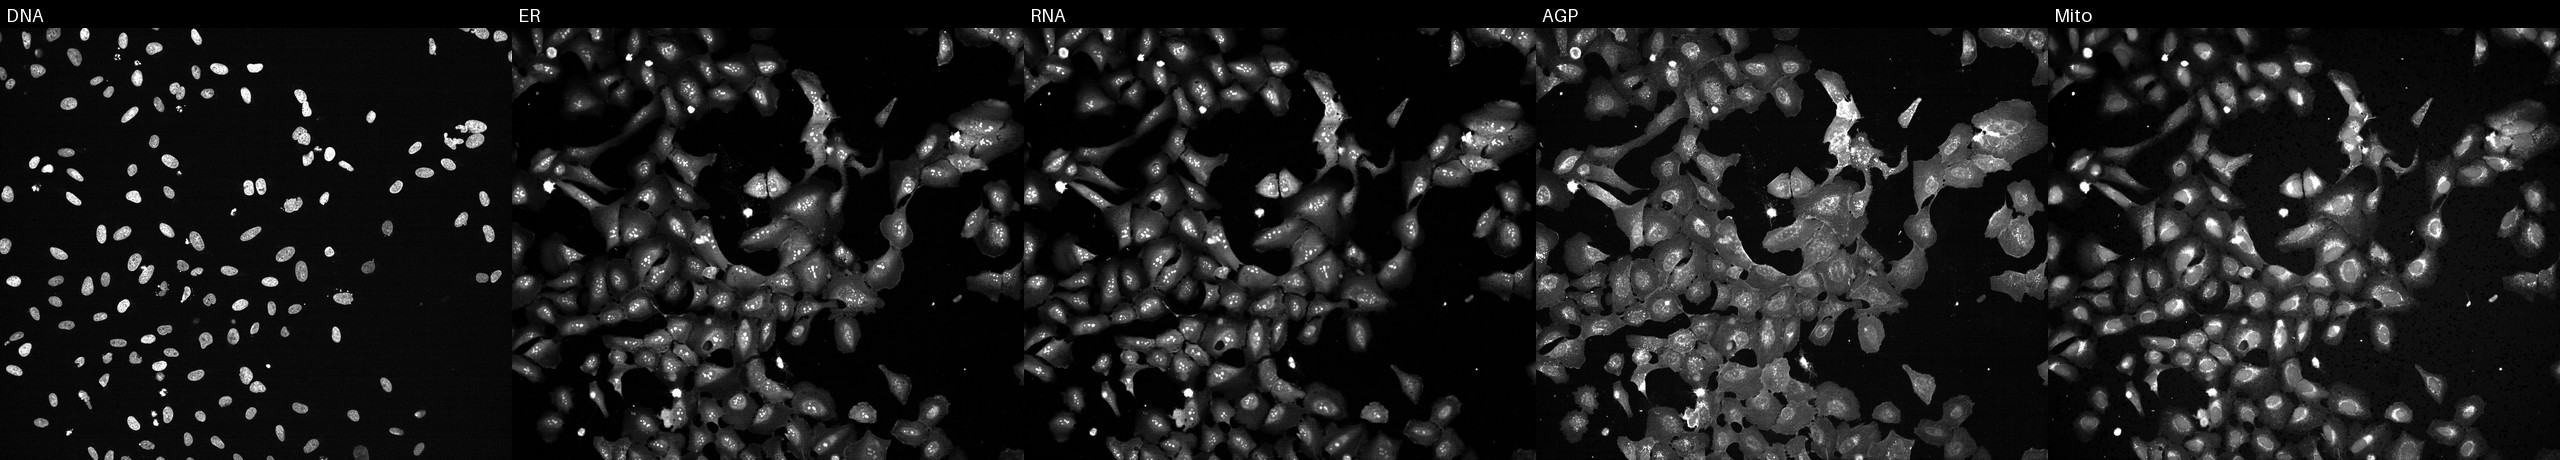
High-content fluorescence microscopy (Cell Painting). Cell line: U2OS. Perturbation: exposed to the positive-control compound TC-S-7004. From left to right: Hoechst 33342, concanavalin A, SYTO 14, phalloidin and WGA, MitoTracker. Source 13, plate CP-CC9-R1-01, well L24.